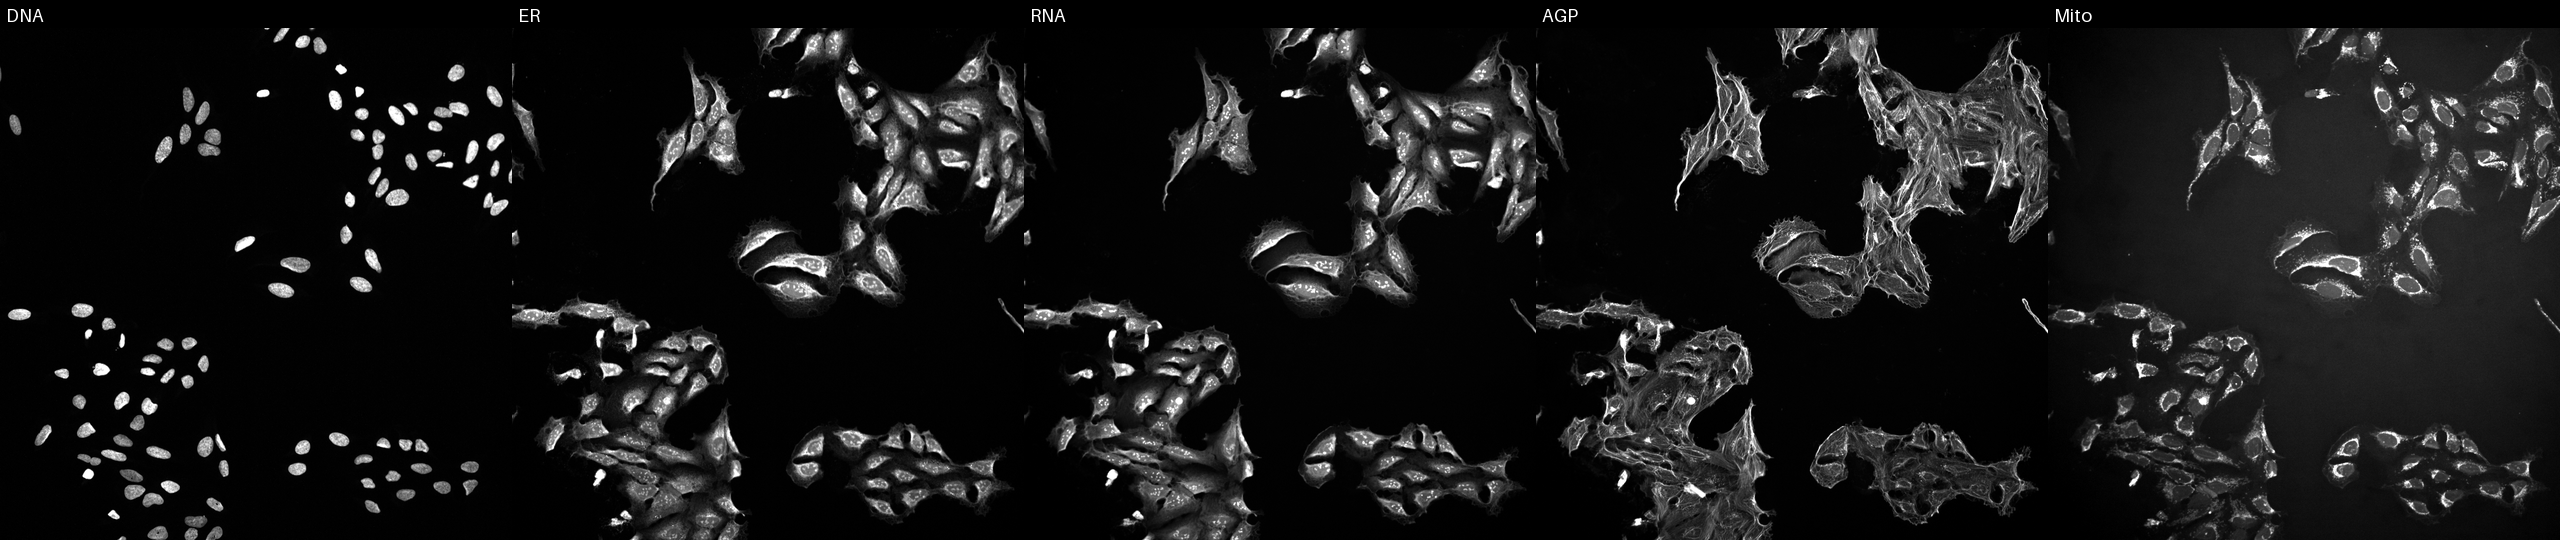
JUMP Cell Painting — TARGET2 plate. U2OS cells treated with a small-molecule compound. From left to right: DNA, ER, RNA, AGP, and Mito.